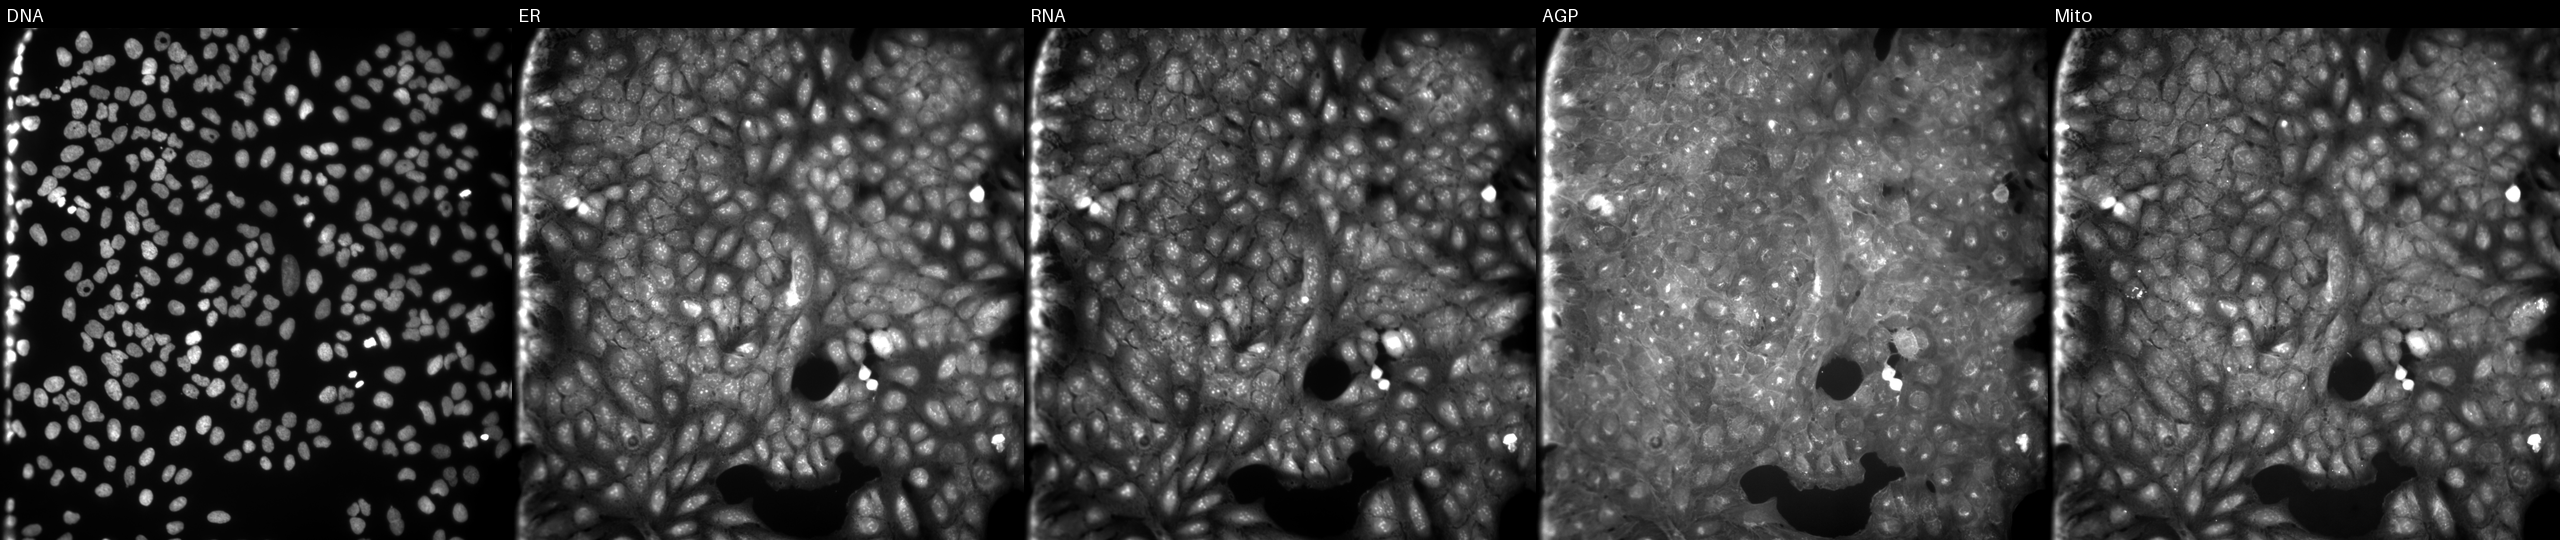
U2OS cells, Cell Painting assay, perturbed with a small-molecule compound (JUMP id JCP2022_066554). The five panels, left to right, show Hoechst 33342, concanavalin A, SYTO 14, phalloidin and WGA, MitoTracker. Each panel is percentile-stretched 16-bit fluorescence. Source 9, plate GR00003381, well T03.